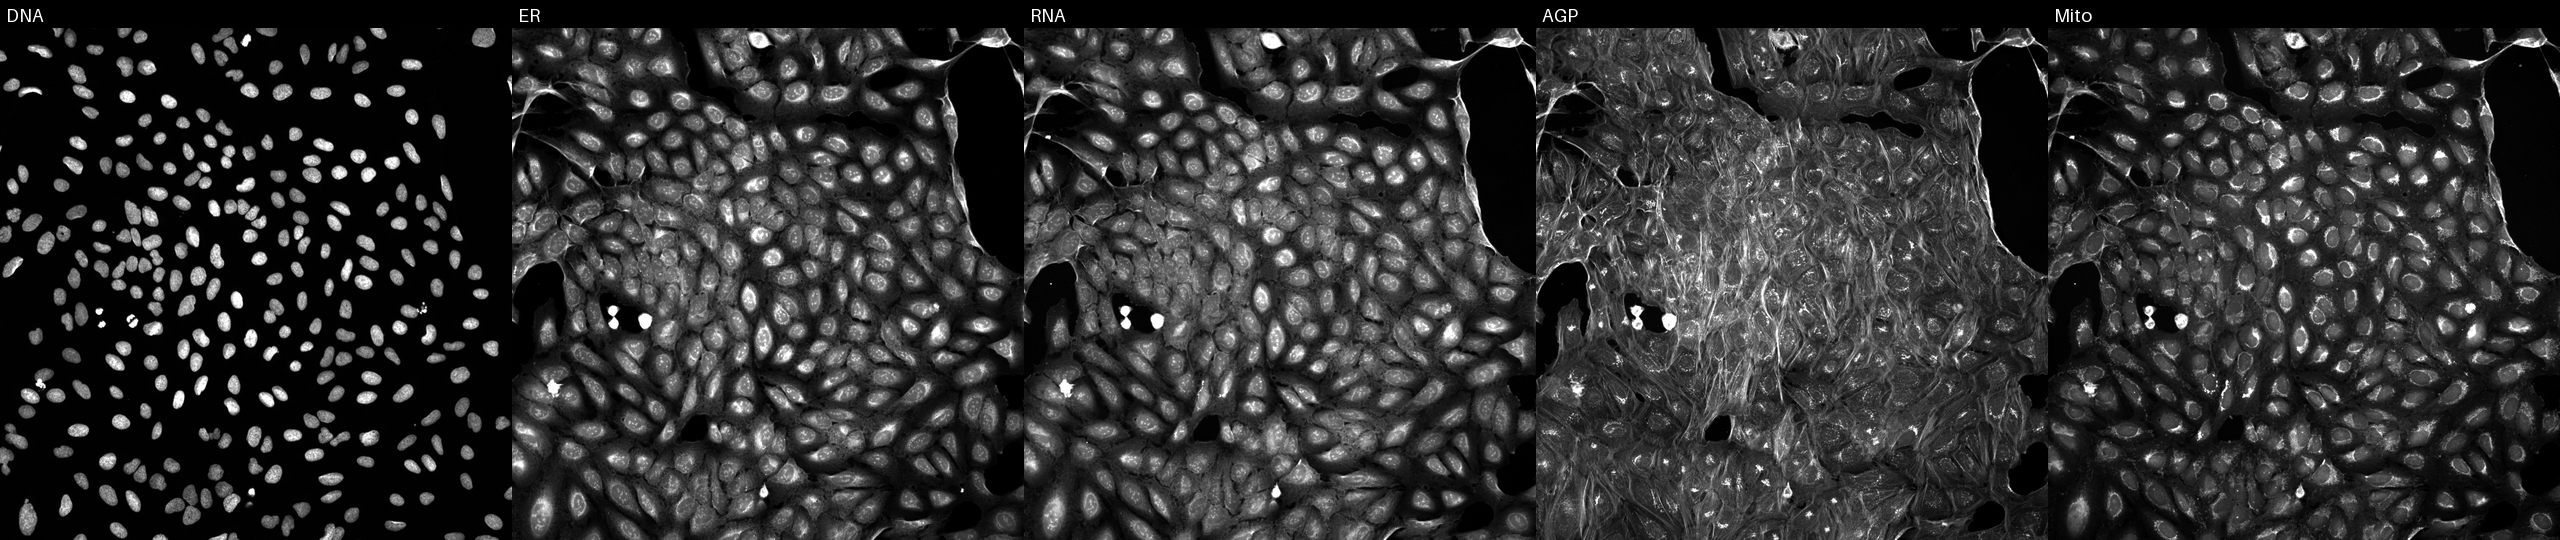
JUMP Cell Painting — TARGET2 plate. U2OS cells treated with a small-molecule compound (InChIKey RIKMMFOAQPJVMX-UHFFFAOYSA-N). Panels show, left to right, DNA, ER, RNA, AGP, and Mito. Source 5, plate ACPJUM032, well O06.